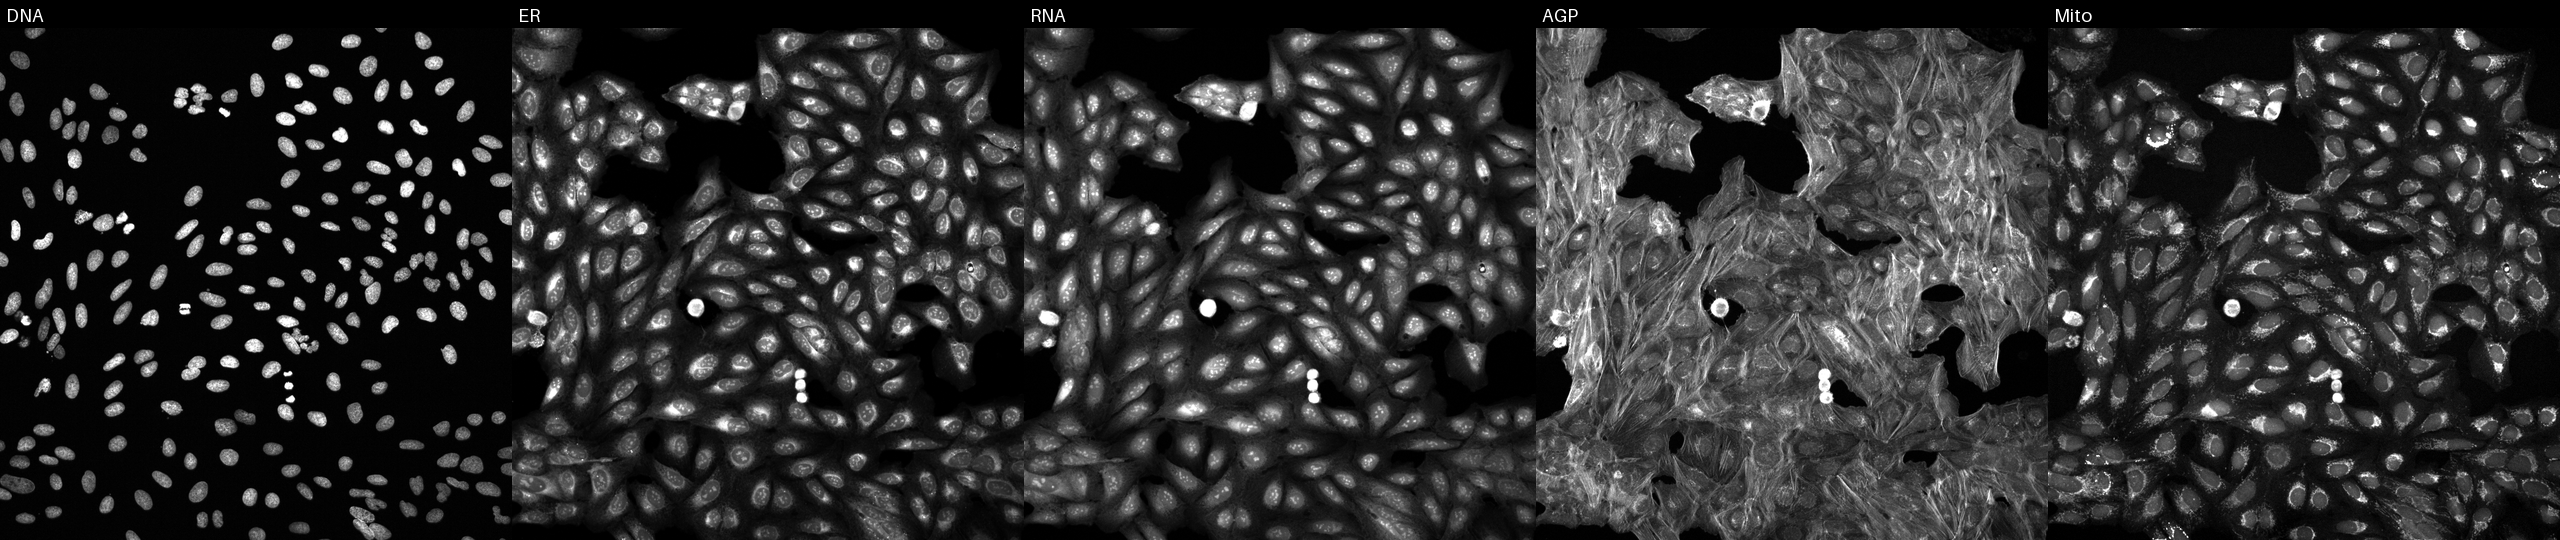
Five-channel Cell Painting image of U2OS cells exposed to a small-molecule compound (InChIKey MDKAFDIKYQMOMF-UHFFFAOYSA-N) [SMILES: FC(F)(F)c1cc(NC(=S)Nc2ccc(Br)cc2-c2nn[nH]n2)cc(C(F)(F)F)c1]. From left to right: DNA (nuclei); ER (endoplasmic reticulum); RNA (nucleoli and cytoplasmic RNA); AGP (actin cytoskeleton, Golgi, and plasma membrane); Mito (mitochondria).